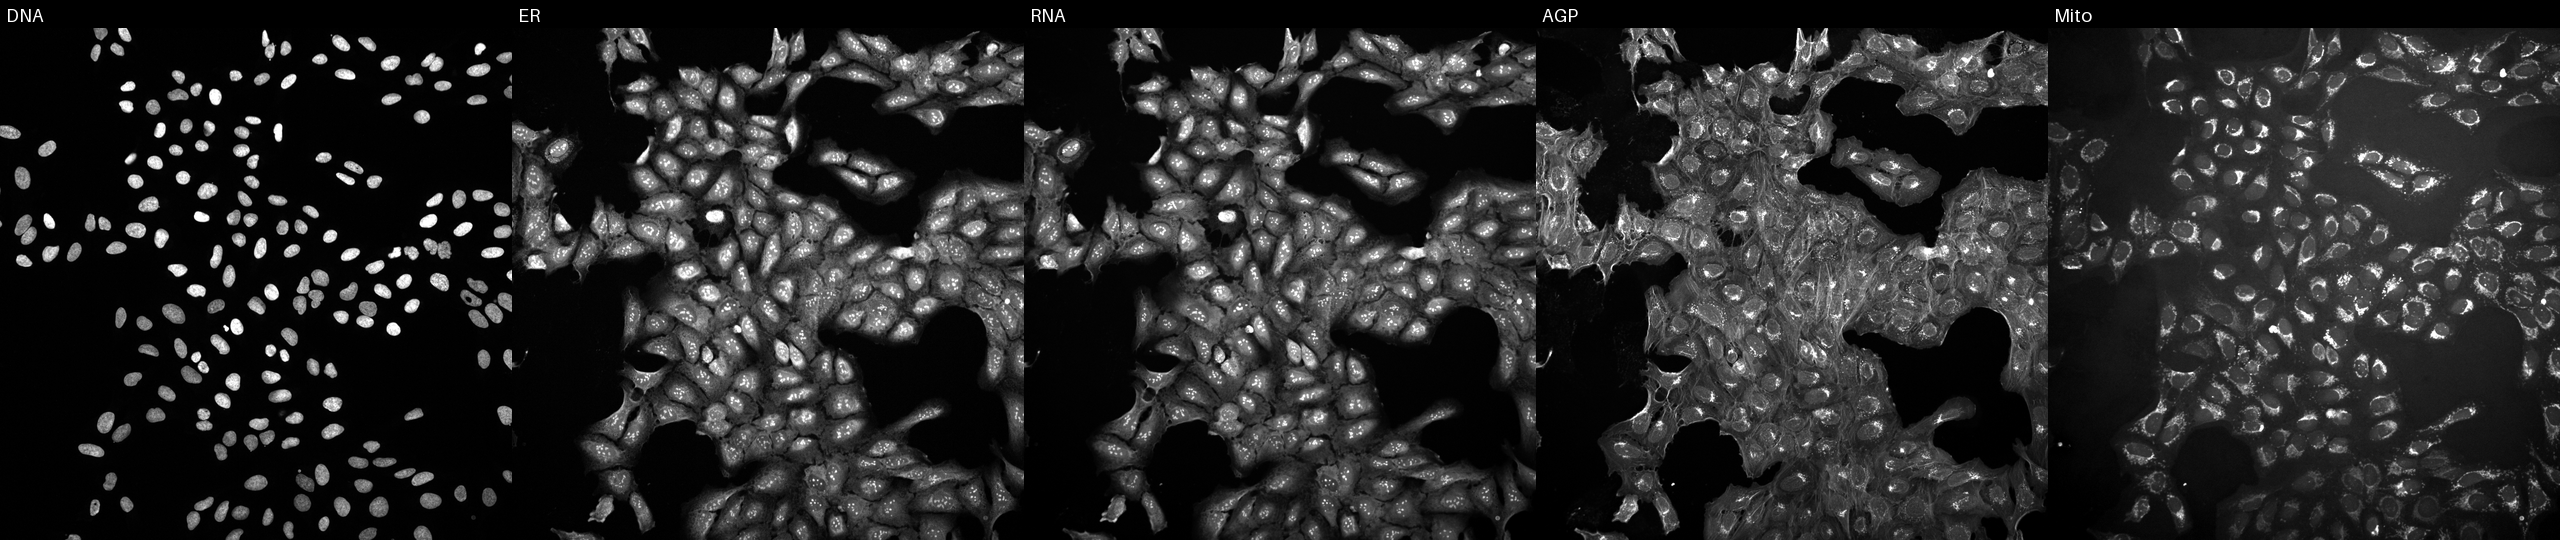
JUMP Cell Painting — COMPOUND plate. U2OS cells treated with a small-molecule compound (InChIKey FXUIAESVPODWMU-UHFFFAOYSA-N) (JUMP id JCP2022_023679). Channels (left→right): DNA, ER, RNA, AGP, and Mito.